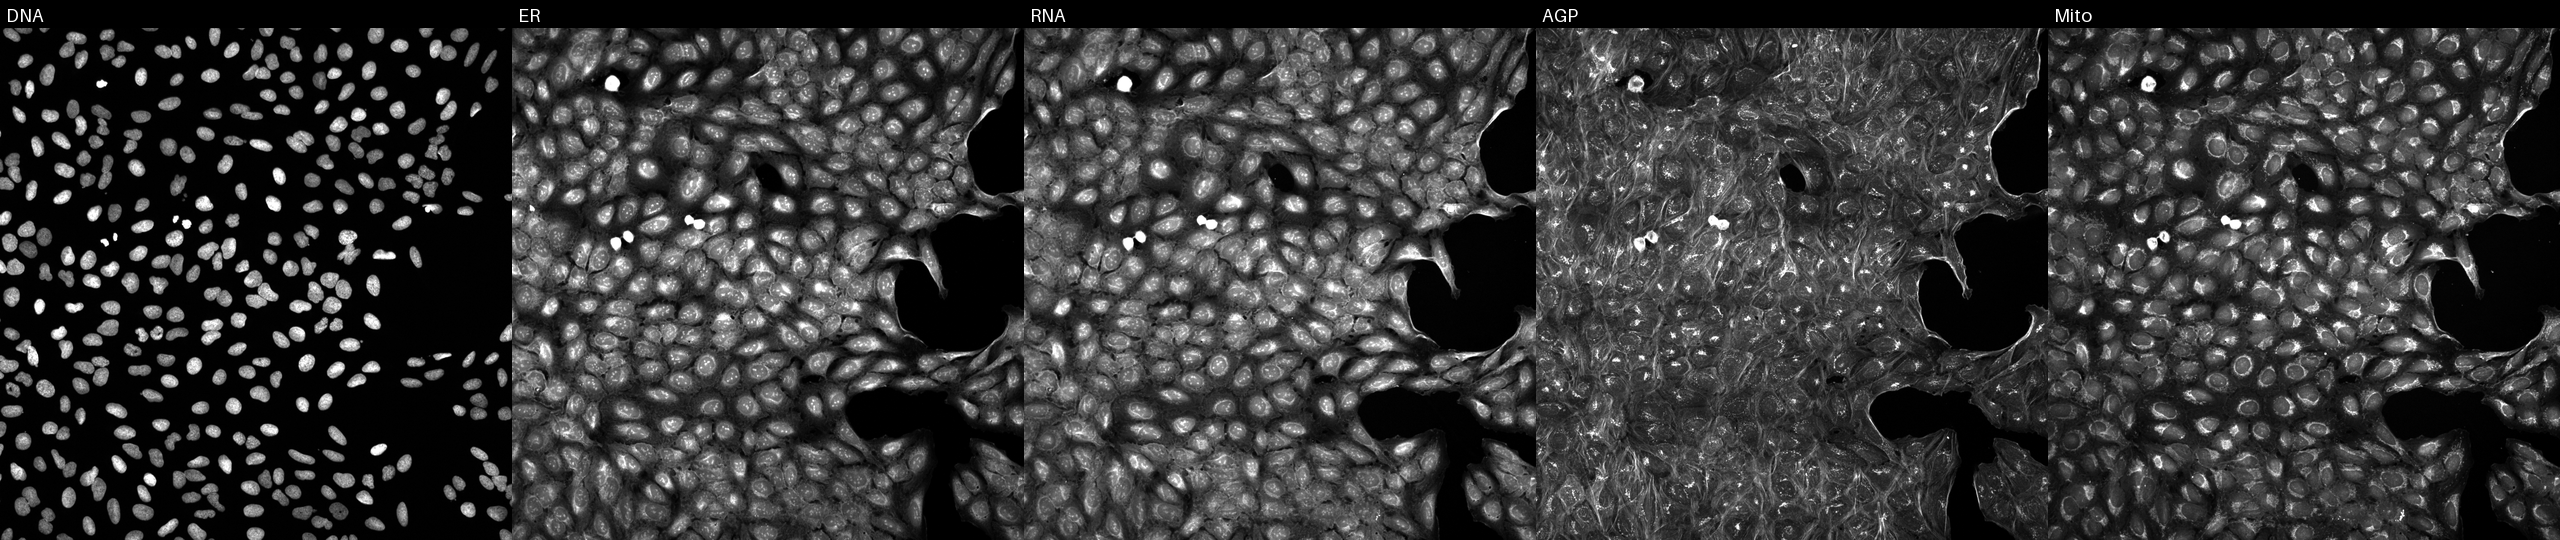
High-content fluorescence microscopy (Cell Painting). Cell line: U2OS. Perturbation: treated with a small-molecule compound (InChIKey QAARZVWJEWNTBP-UHFFFAOYSA-N). The five panels, left to right, show DNA (nuclei); ER (endoplasmic reticulum); RNA (nucleoli and cytoplasmic RNA); AGP (actin cytoskeleton, Golgi, and plasma membrane); Mito (mitochondria). Source 5, plate APTJUM106, well E13.